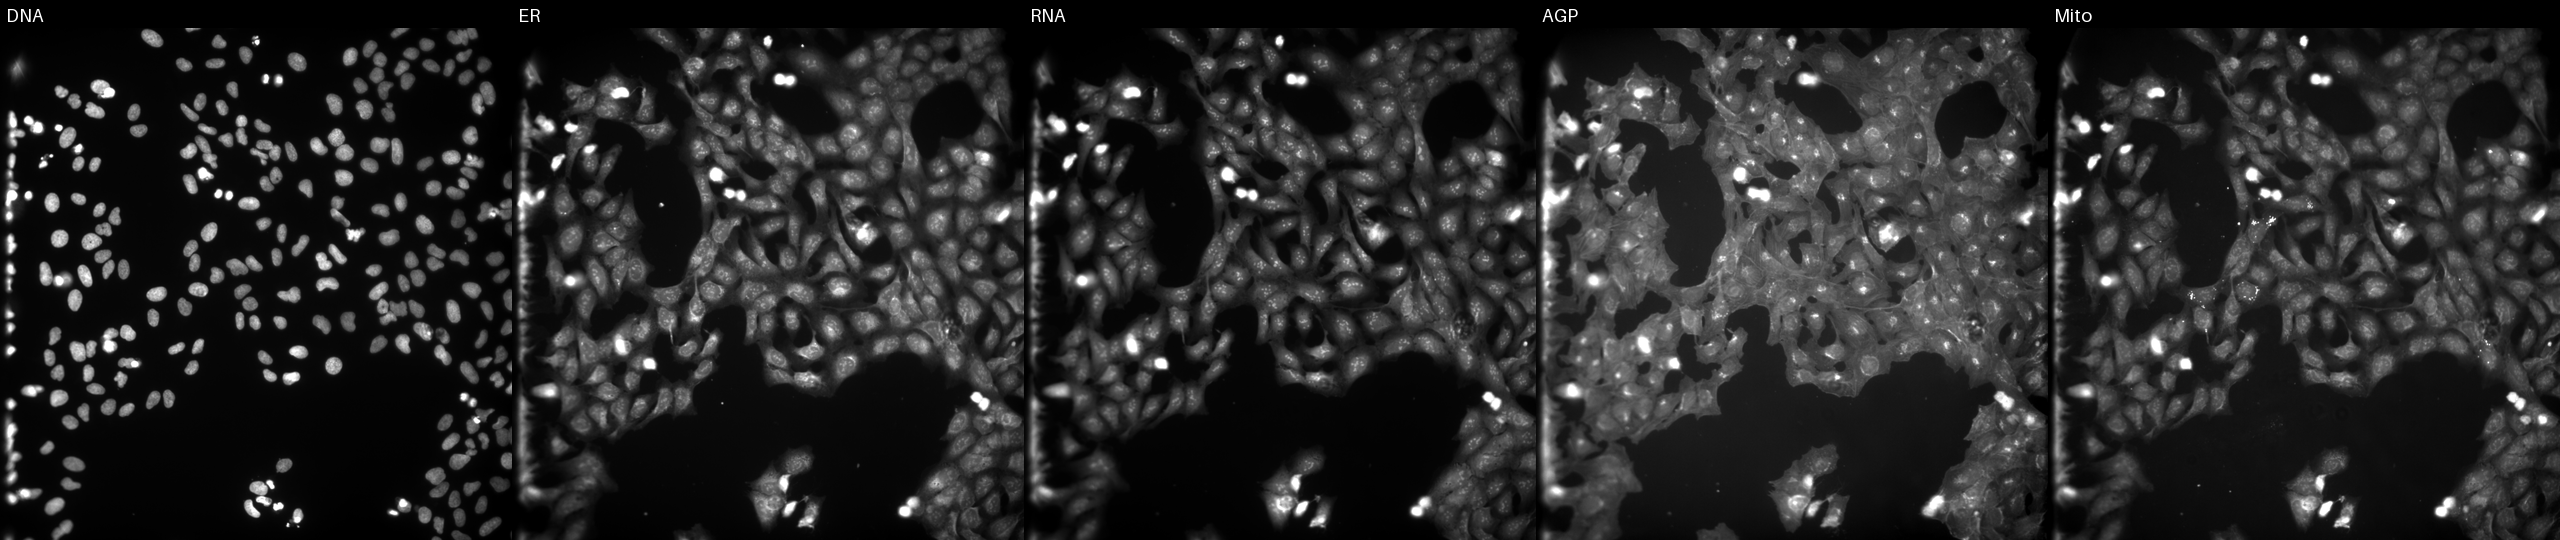
JUMP Cell Painting — COMPOUND plate. U2OS cells treated with NVS-PAK1-1 (positive-control compound) (JUMP id JCP2022_064022). The five panels, left to right, show Hoechst 33342, concanavalin A, SYTO 14, phalloidin and WGA, MitoTracker.